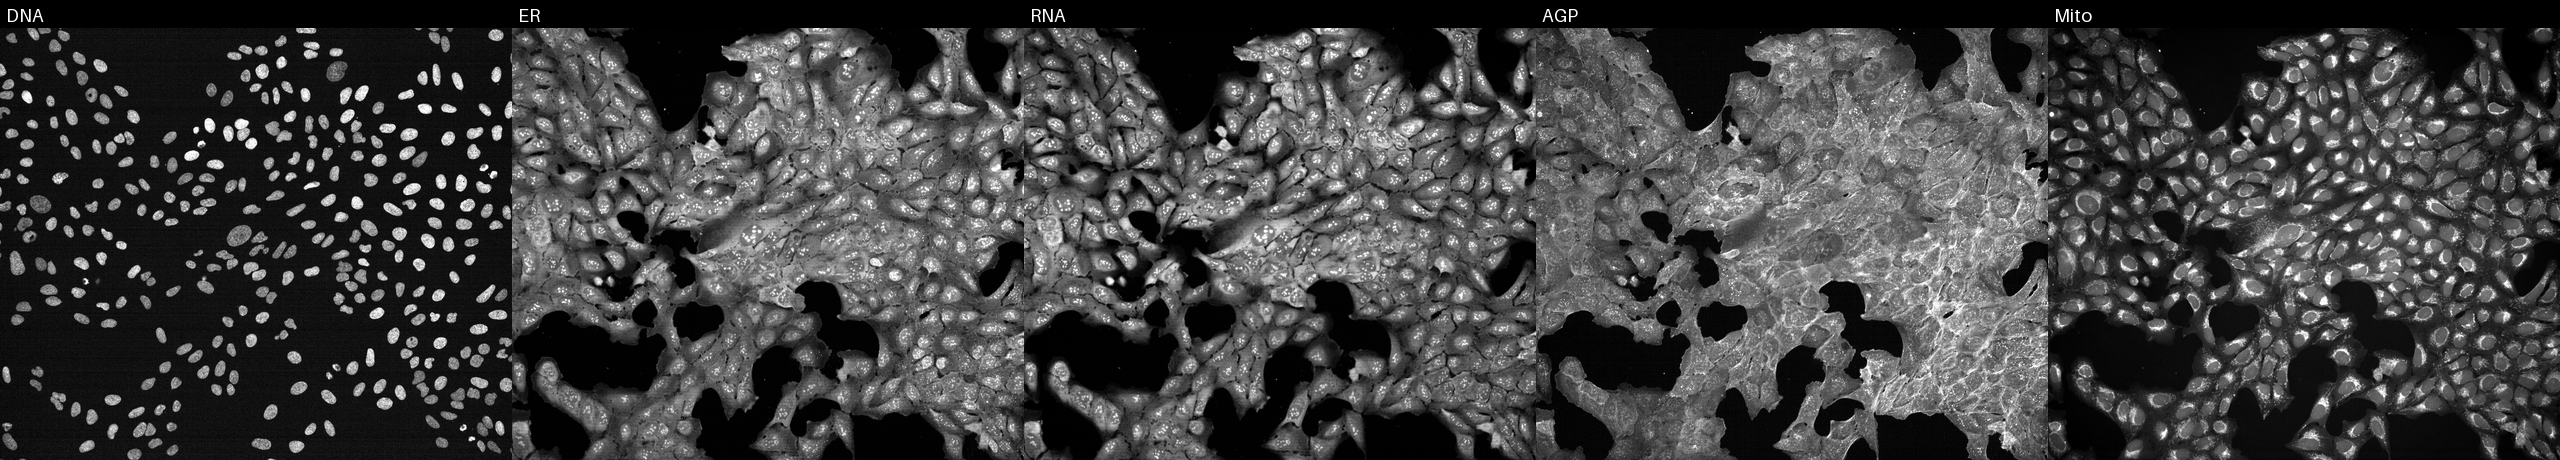
This image strip shows the five Cell Painting channels for a single field of U2OS cells exposed to a small-molecule compound (InChIKey PFHDWRIVDDIFRP-UHFFFAOYSA-N). From left to right: Hoechst 33342, concanavalin A, SYTO 14, phalloidin and WGA, MitoTracker. Source 7, plate CP3-SC1-25, well F07.